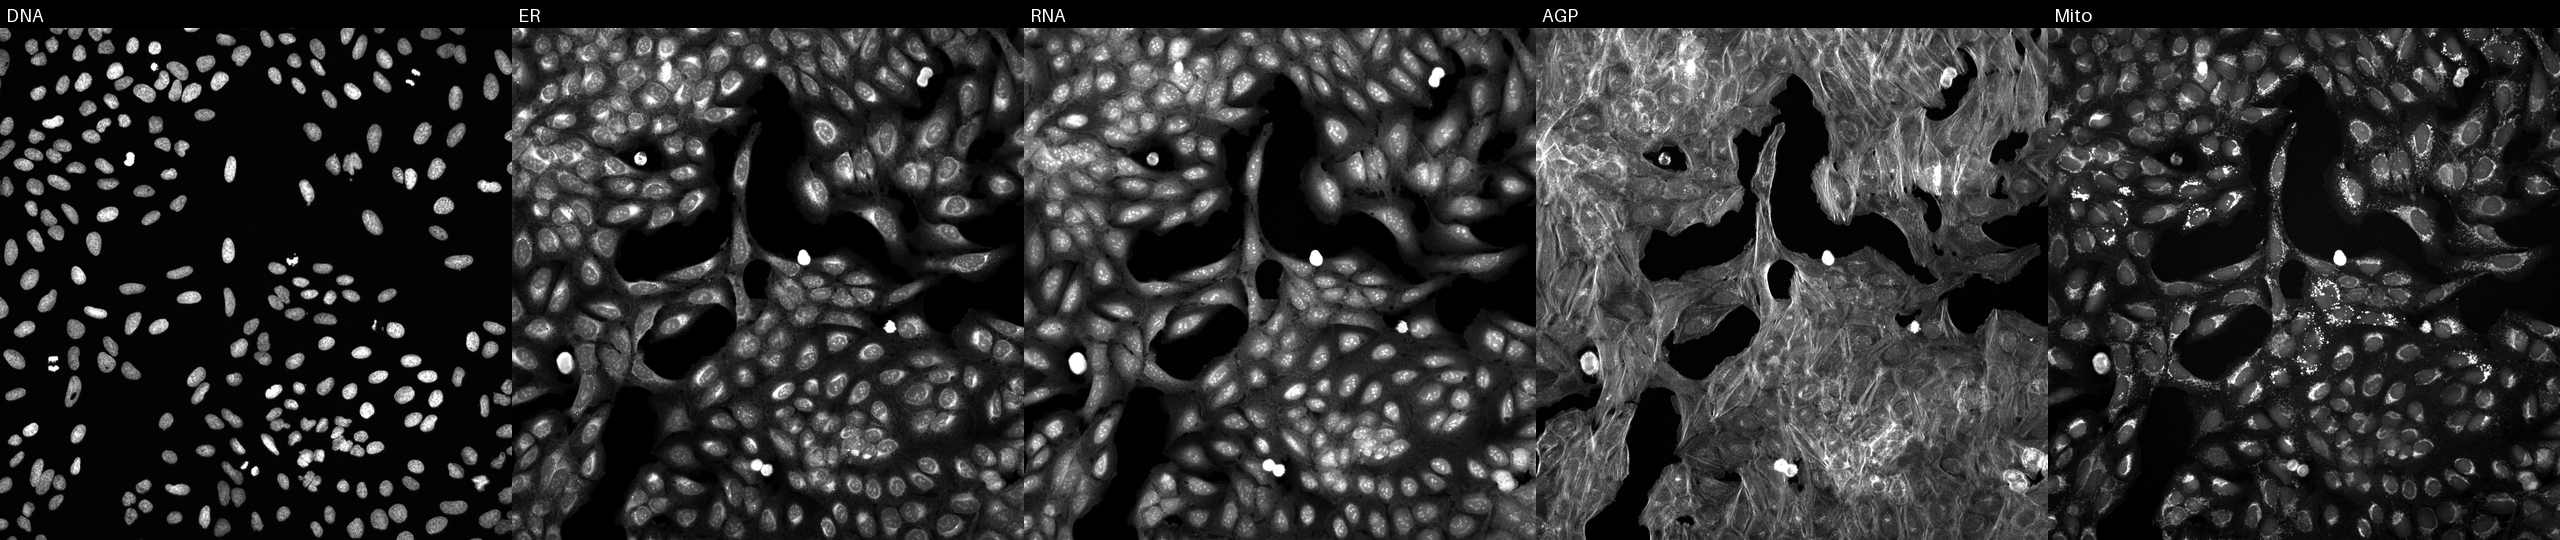
This image strip shows the five Cell Painting channels for a single field of U2OS cells treated with DMSO vehicle only (negative control) (JUMP id JCP2022_033924). The five panels, left to right, show DNA, ER, RNA, AGP, and Mito.